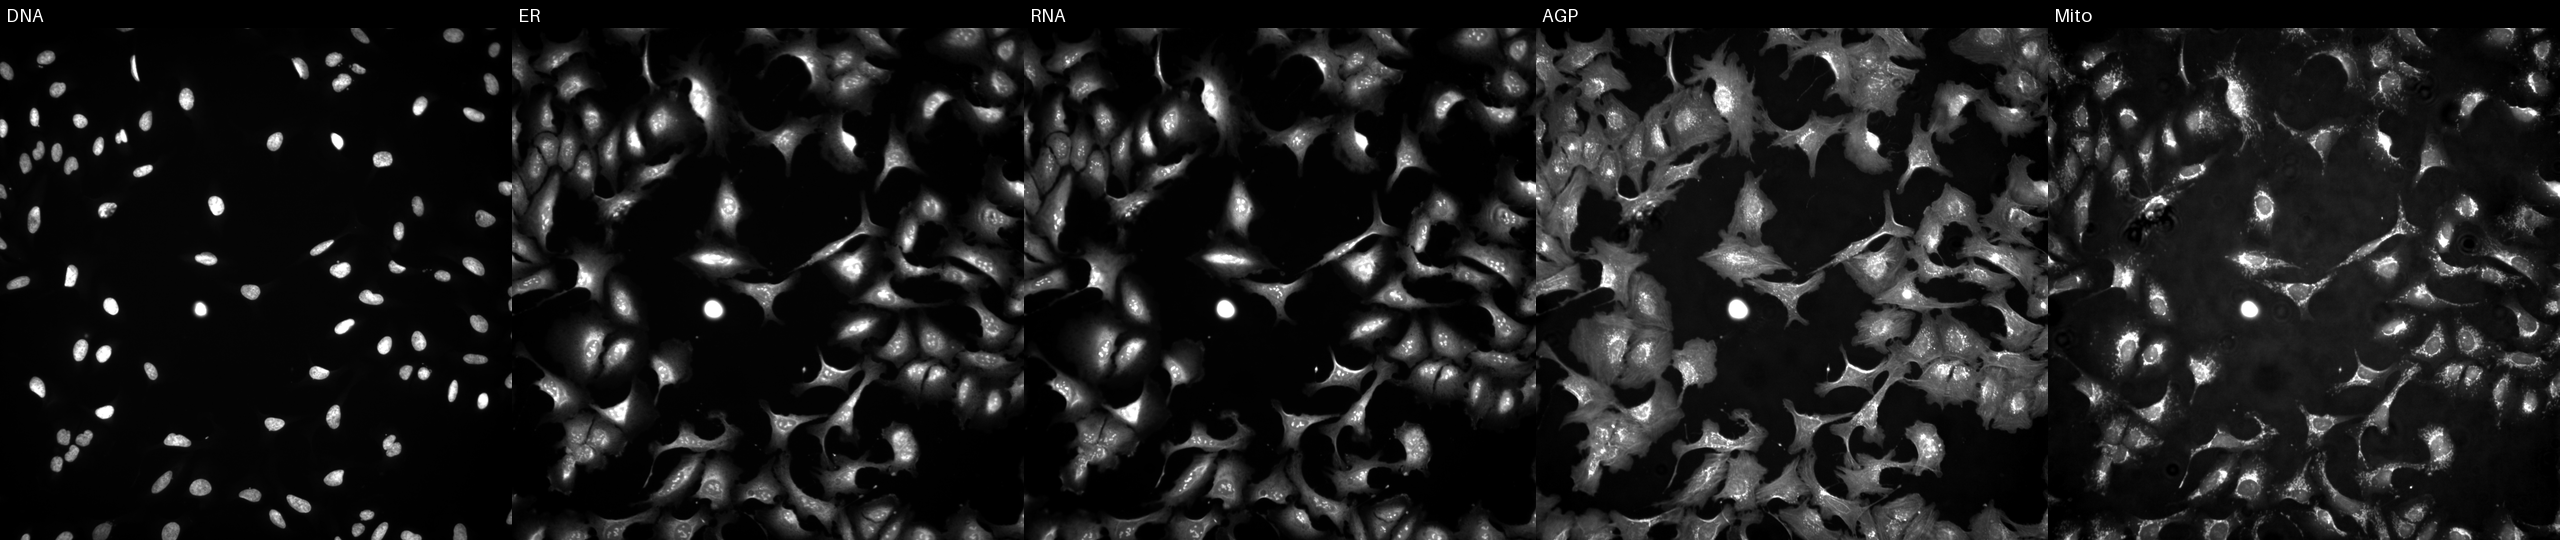
U2OS cells, Cell Painting assay, transduced with an ORF construct for GK2. The five panels, left to right, show DNA (nuclei); ER (endoplasmic reticulum); RNA (nucleoli and cytoplasmic RNA); AGP (actin cytoskeleton, Golgi, and plasma membrane); Mito (mitochondria). Each panel is percentile-stretched 16-bit fluorescence.